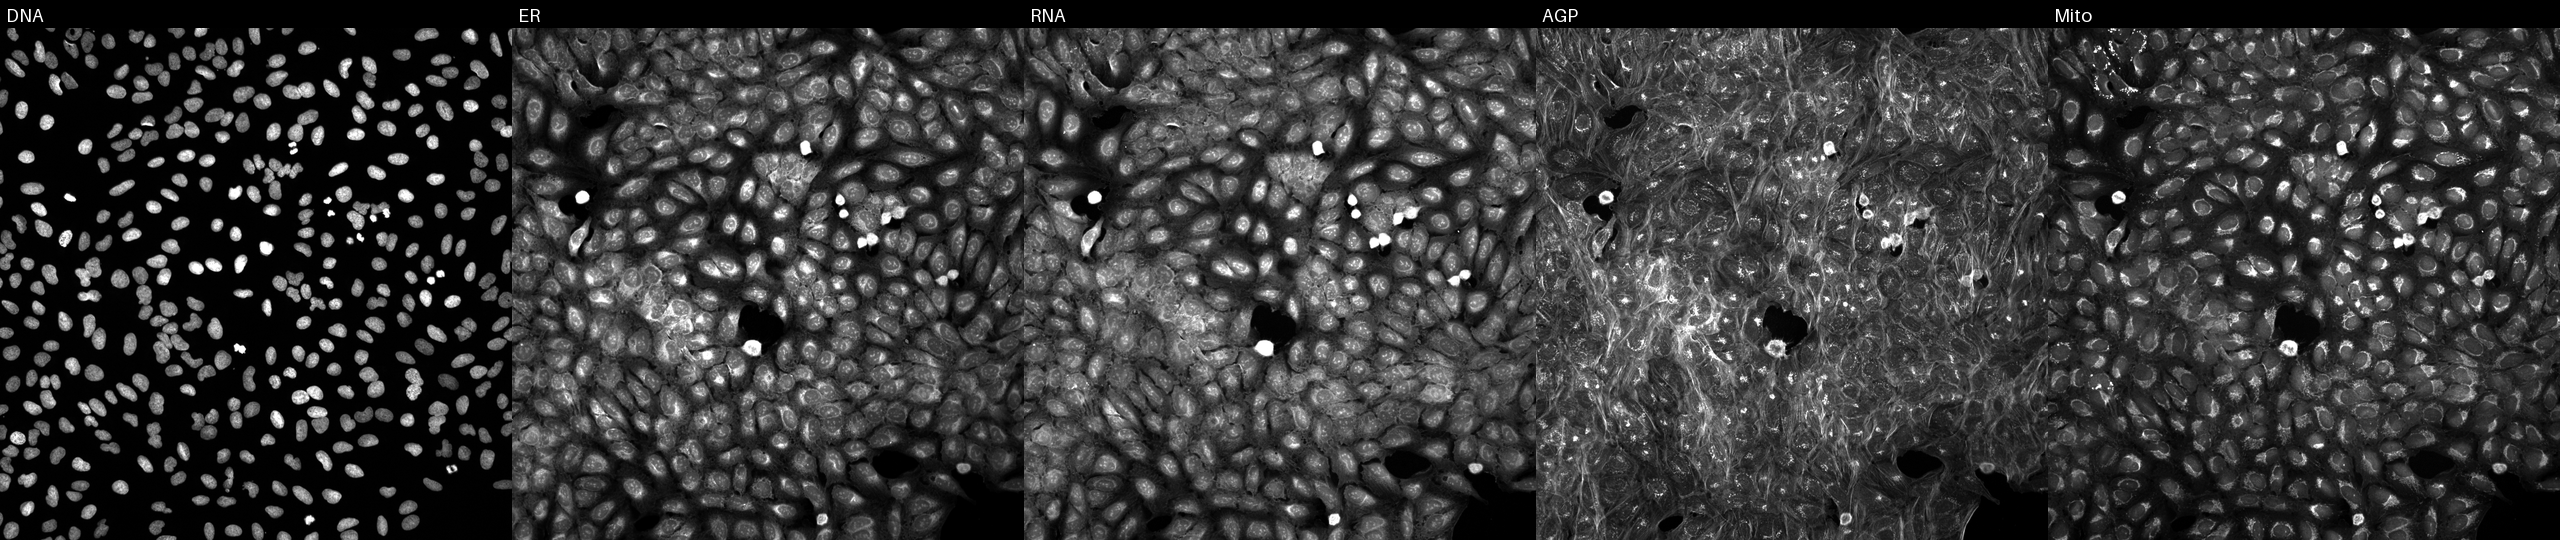
This image strip shows the five Cell Painting channels for a single field of U2OS cells exposed to DMSO alone as a negative control (JUMP id JCP2022_033924). Panels show, left to right, DNA, ER, RNA, AGP, and Mito.